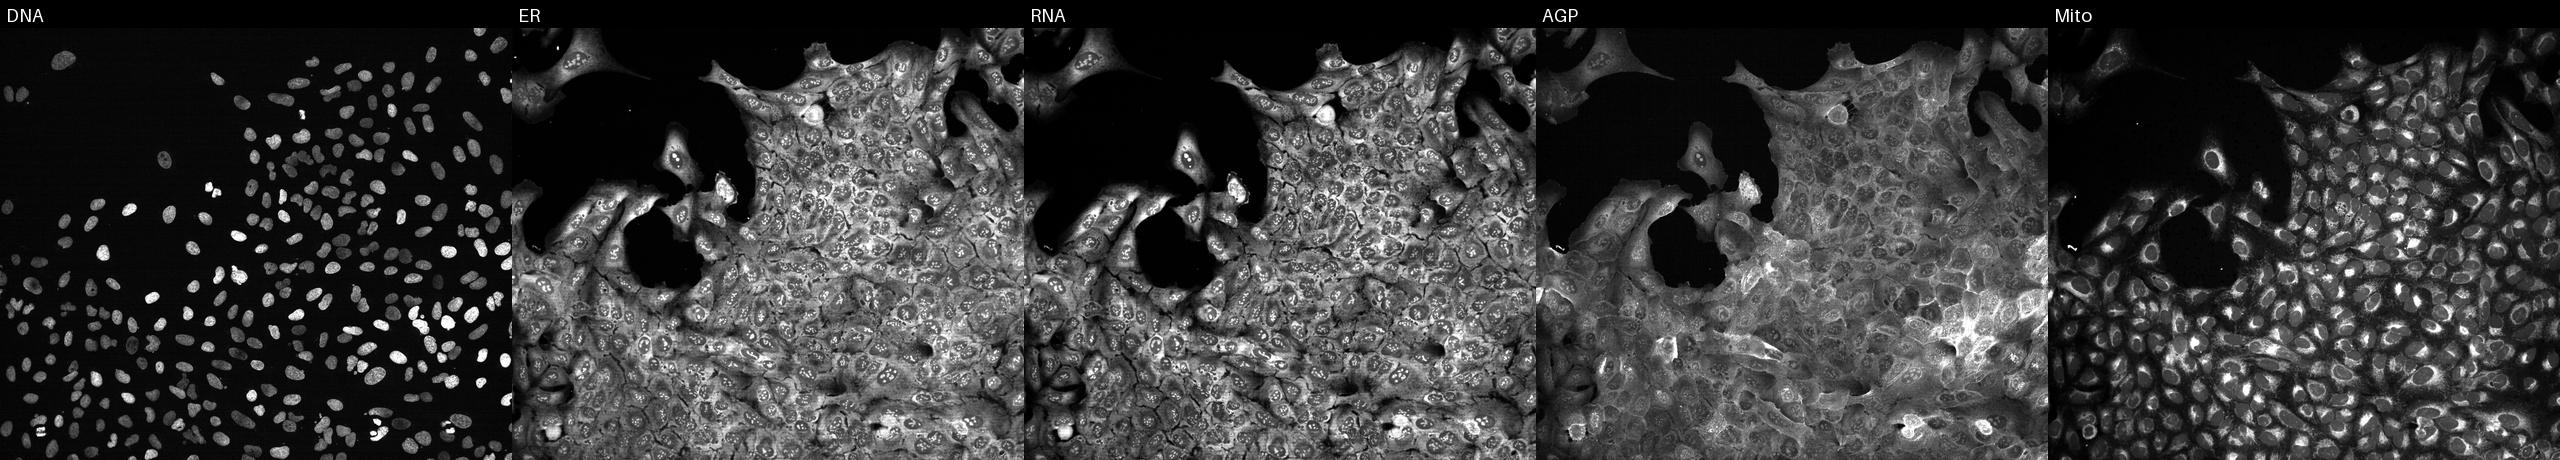
JUMP Cell Painting — CRISPR plate. U2OS cells with SLC11A2 knocked out by CRISPR (JUMP id JCP2022_806364). From left to right: Hoechst 33342, concanavalin A, SYTO 14, phalloidin and WGA, MitoTracker. Source 13, plate CP-CC9-R2-01, well F12.